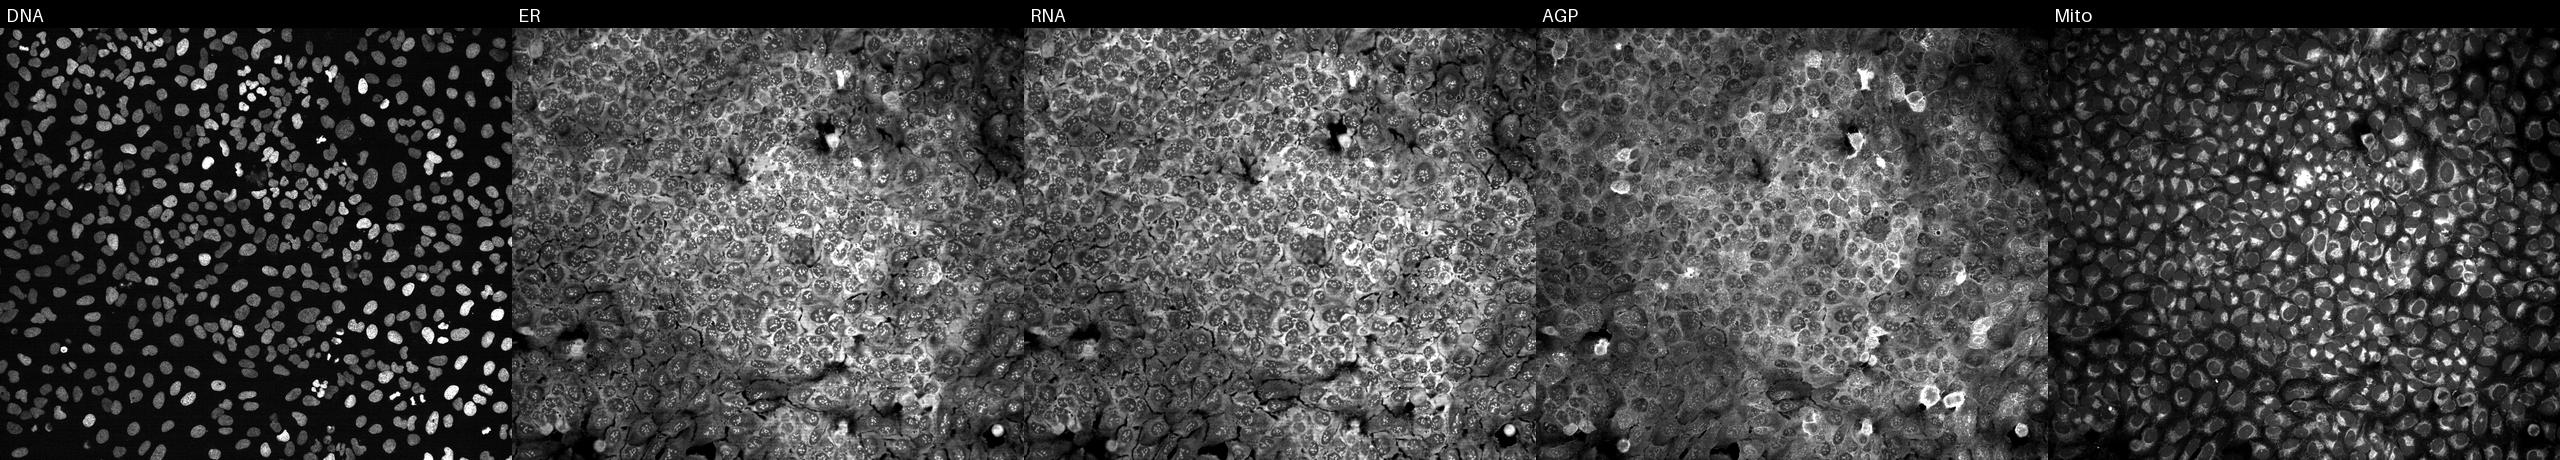
This image strip shows the five Cell Painting channels for a single field of U2OS cells CRISPR-edited to disrupt PGAP1 (JUMP id JCP2022_805068). From left to right: Hoechst 33342, concanavalin A, SYTO 14, phalloidin and WGA, MitoTracker.